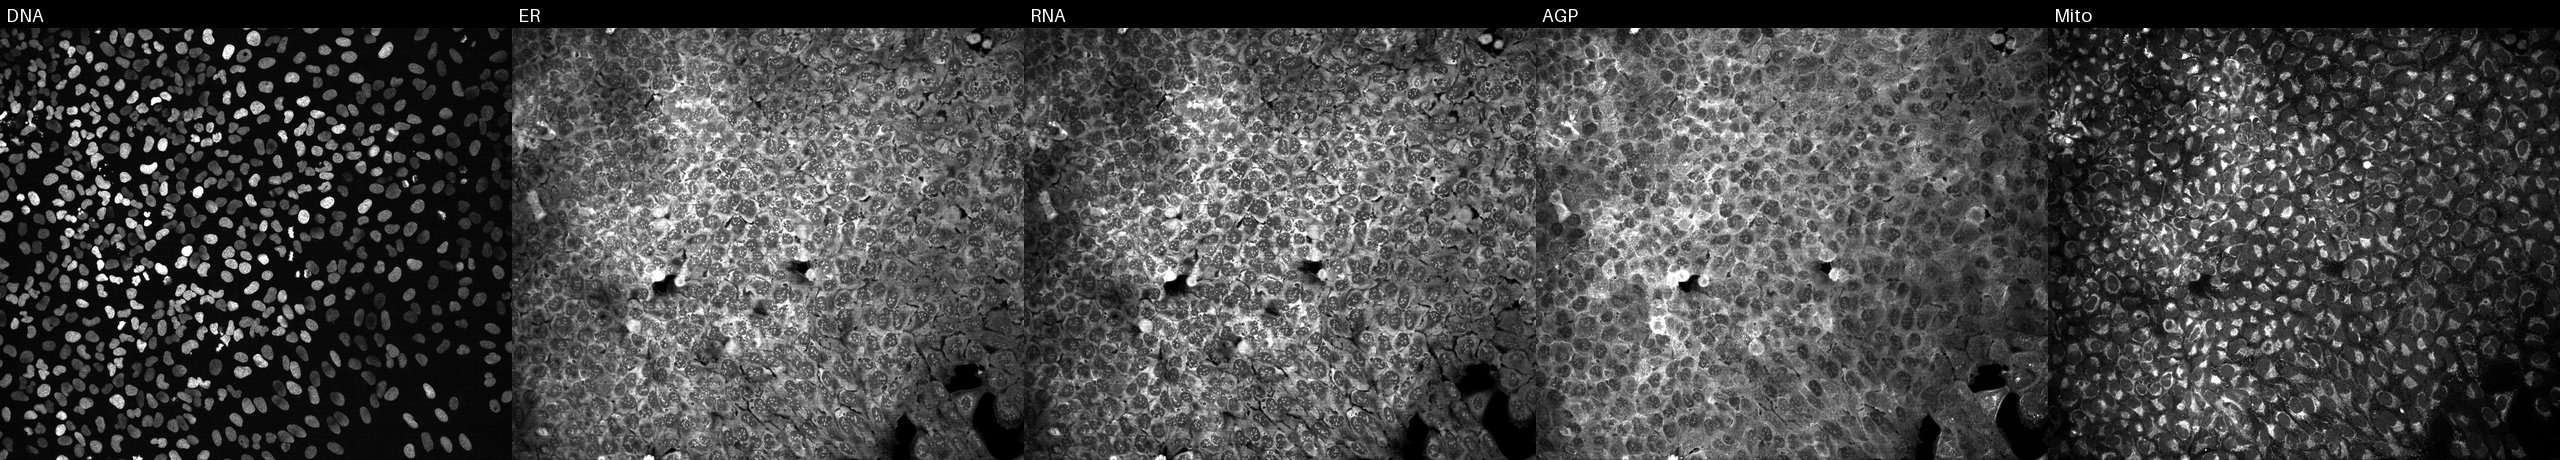
U2OS cells, Cell Painting assay, treated with aloxistatin (positive-control compound). From left to right: Hoechst 33342, concanavalin A, SYTO 14, phalloidin and WGA, MitoTracker. Each panel is percentile-stretched 16-bit fluorescence. Source 13, plate CP-CC9-R3-01, well E24.